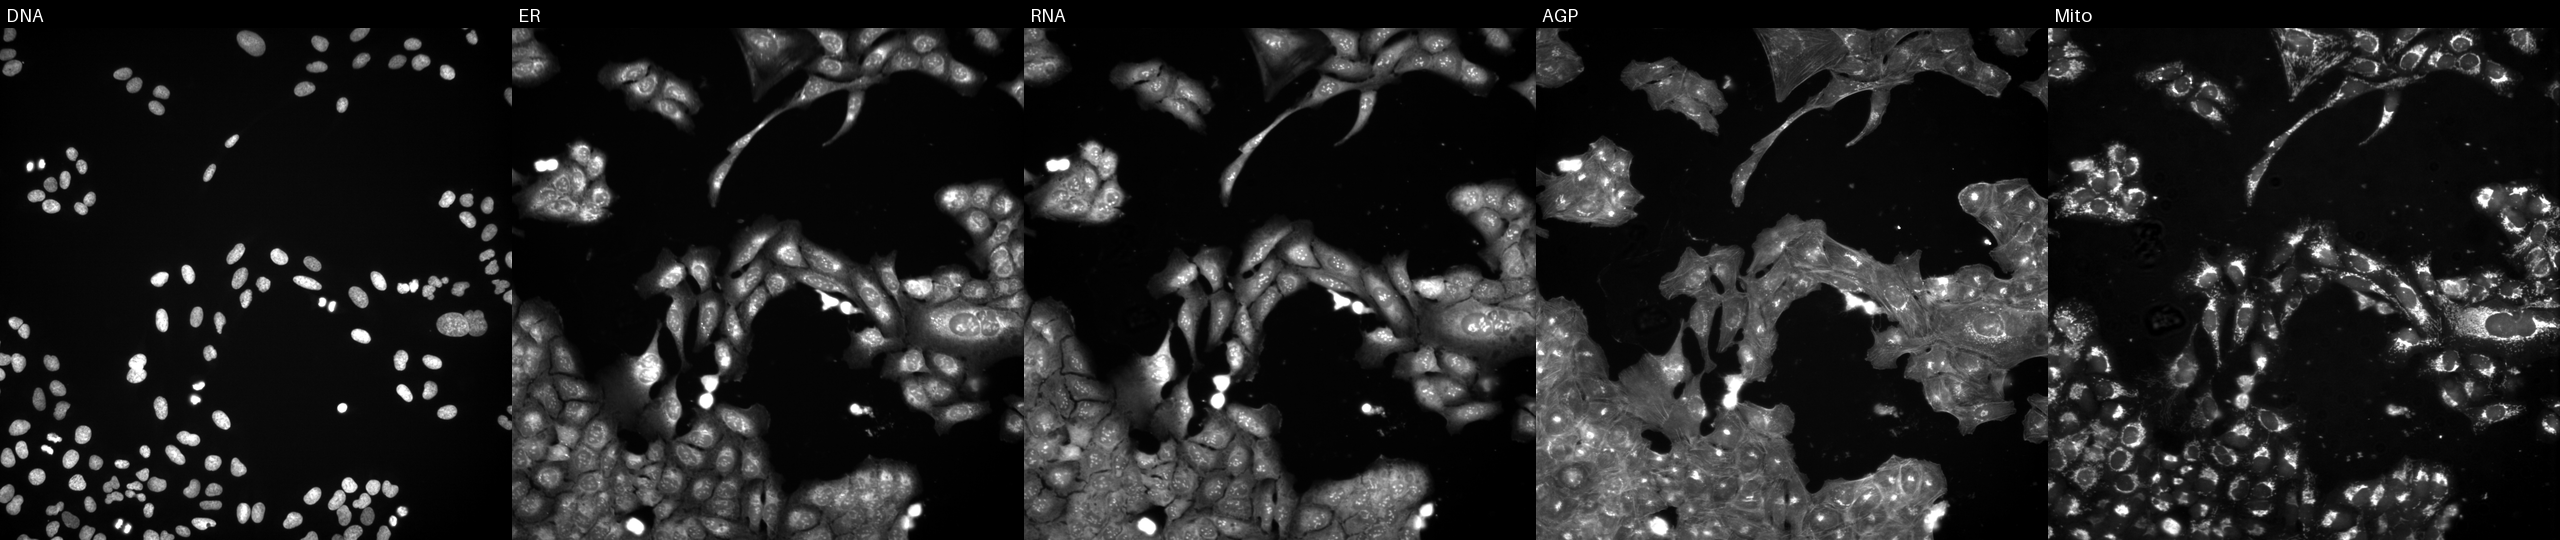
JUMP Cell Painting — COMPOUND plate. U2OS cells perturbed with a small-molecule compound (InChIKey QOXVHOUPUCYOKZ-UHFFFAOYSA-N). Channels (left→right): DNA, ER, RNA, AGP, and Mito. Source 3, plate BR5867b3, well N08.